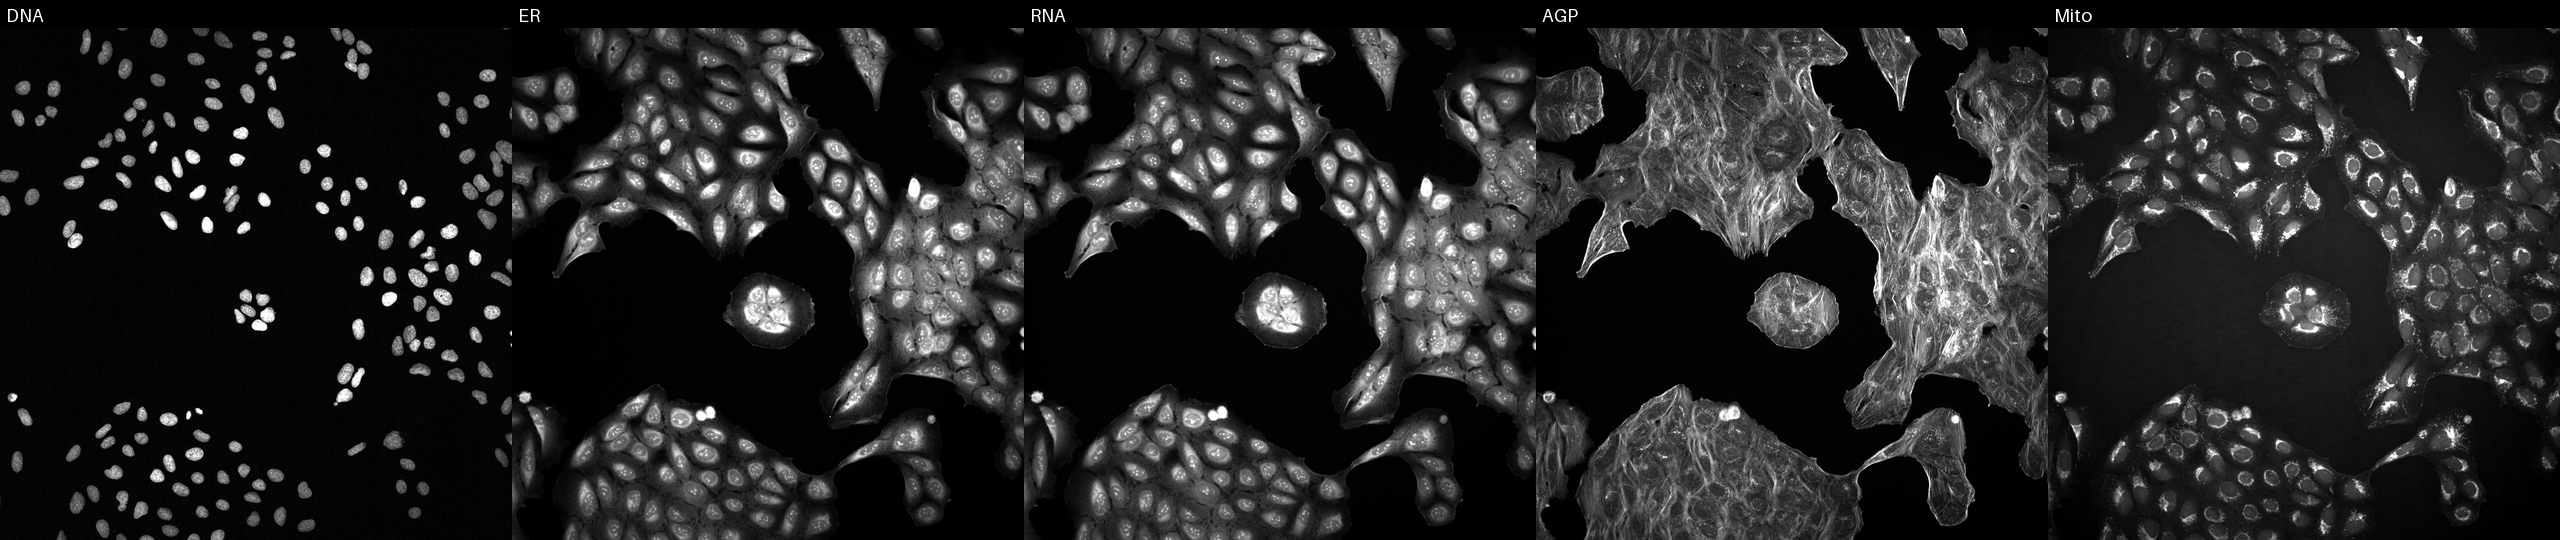
Five-channel Cell Painting image of U2OS cells with an unidentified perturbation (not annotated in JUMP metadata). From left to right: DNA, ER, RNA, AGP, and Mito.